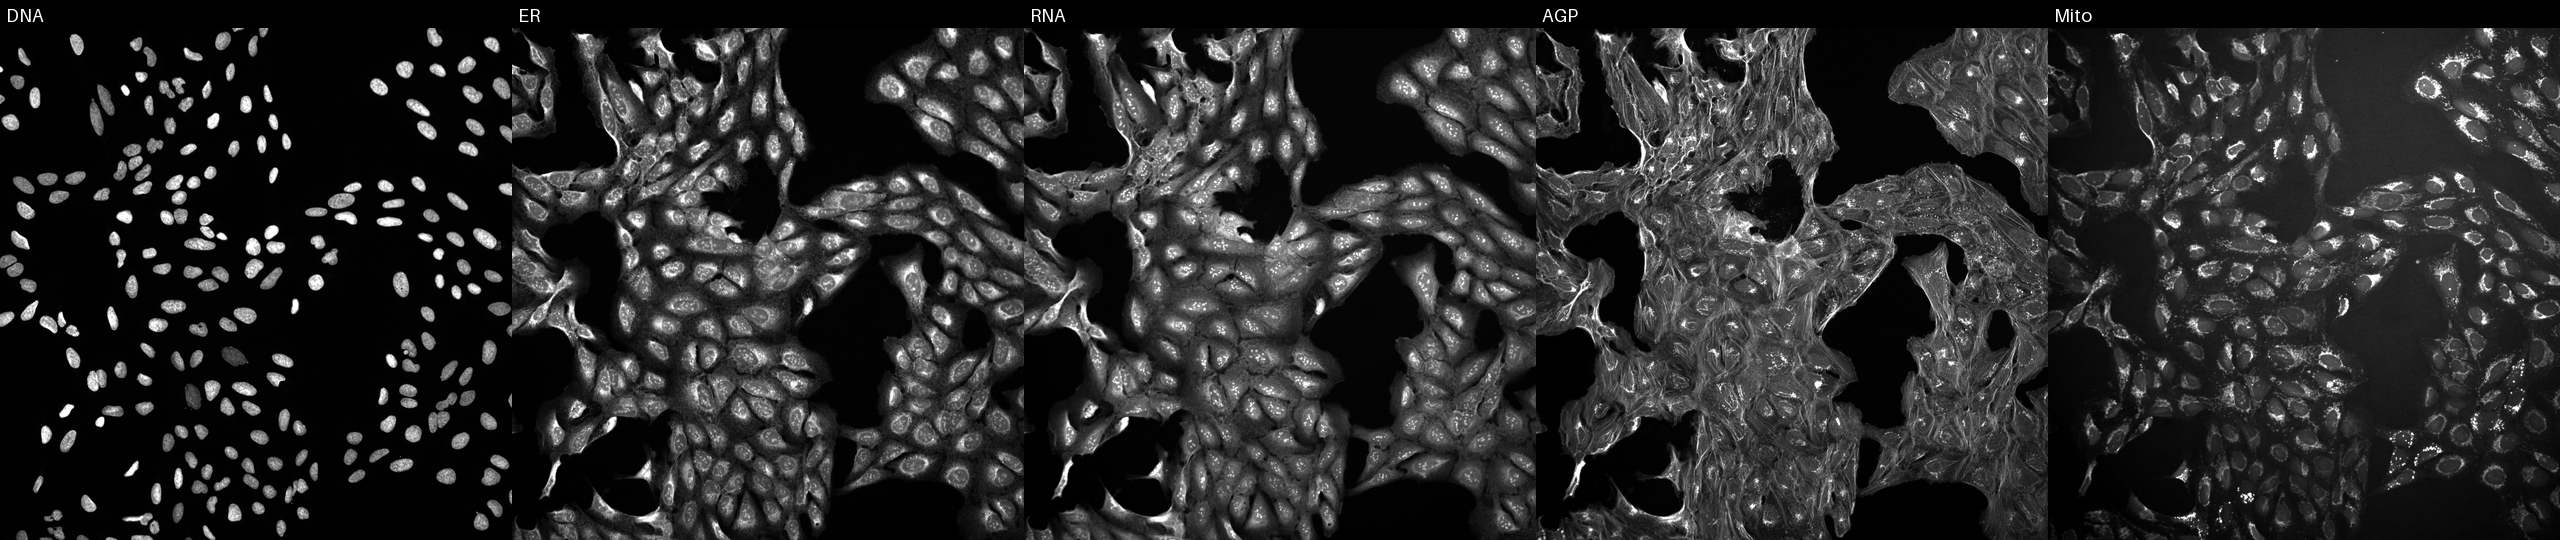
Channels (left→right): Hoechst 33342, concanavalin A, SYTO 14, phalloidin and WGA, MitoTracker. U2OS osteosarcoma cells exposed to a small-molecule compound (InChIKey LQQIIUVVZPFMDQ-UHFFFAOYSA-N). Cell Painting assay, JUMP-CP dataset.